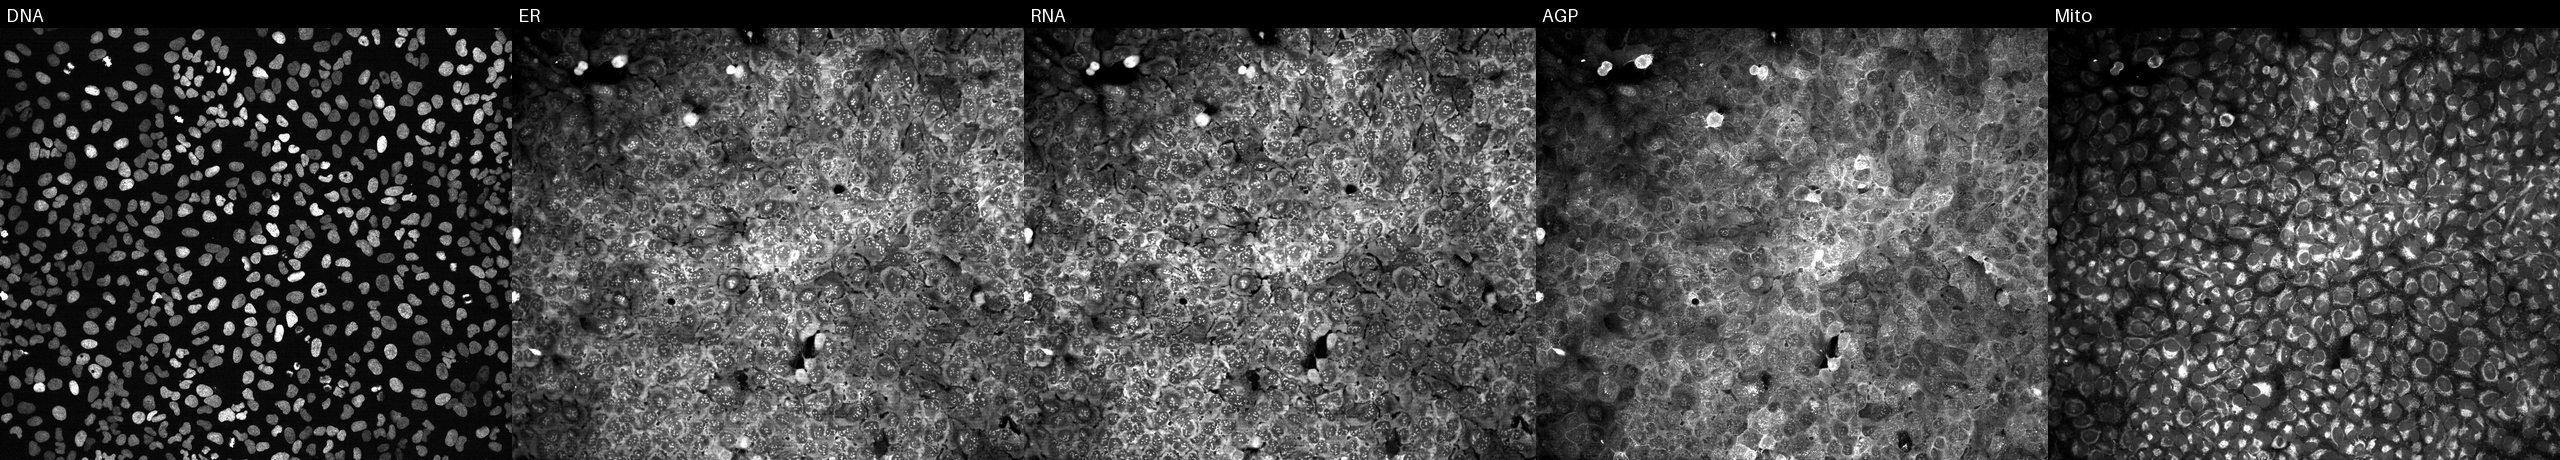
Five-channel Cell Painting image of U2OS cells exposed to DMSO alone as a negative control (JUMP id JCP2022_033924). Panels show, left to right, DNA (nuclei); ER (endoplasmic reticulum); RNA (nucleoli and cytoplasmic RNA); AGP (actin cytoskeleton, Golgi, and plasma membrane); Mito (mitochondria). Source 13, plate CP-CC9-R4-04, well K23.